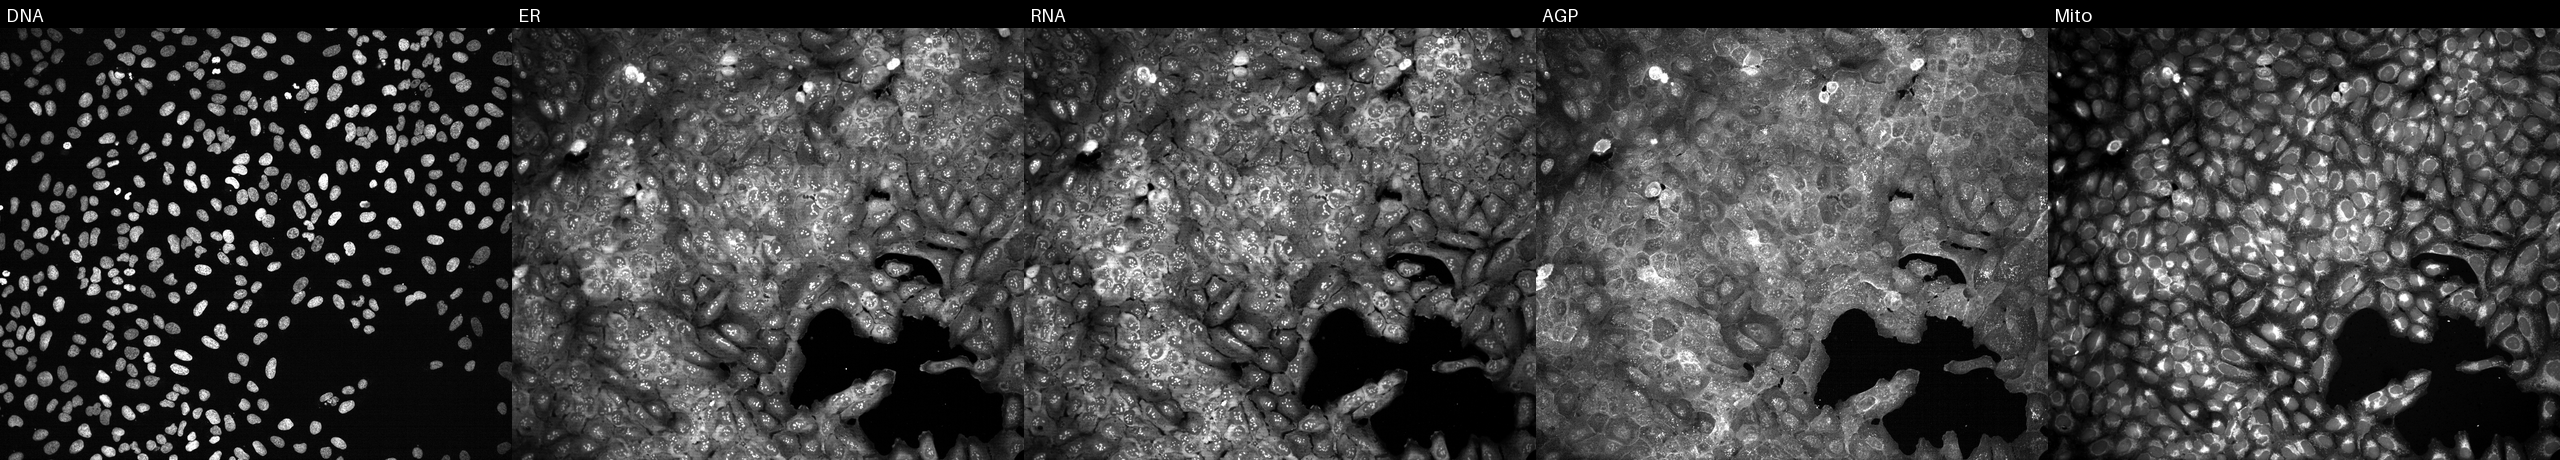
JUMP Cell Painting — CRISPR plate. U2OS cells CRISPR-edited to disrupt MGAT4C. From left to right: DNA (nuclei); ER (endoplasmic reticulum); RNA (nucleoli and cytoplasmic RNA); AGP (actin cytoskeleton, Golgi, and plasma membrane); Mito (mitochondria). Source 13, plate CP-CC9-R5-01, well N19.